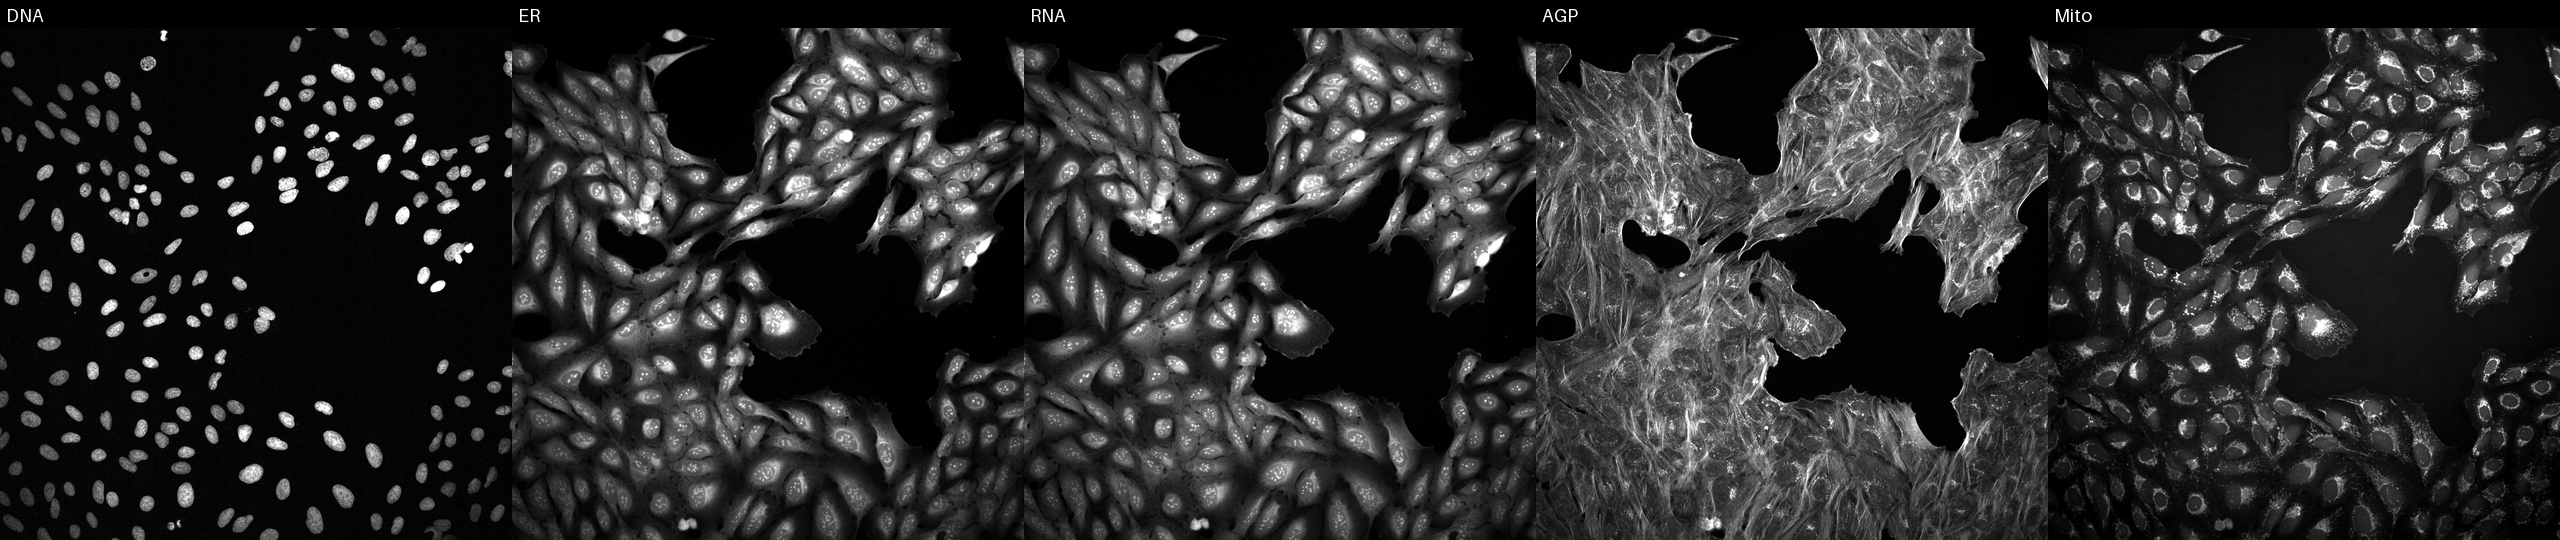
Five-channel Cell Painting image of U2OS cells treated with dexamethasone (positive-control compound) (JUMP id JCP2022_025848). From left to right: DNA (nuclei); ER (endoplasmic reticulum); RNA (nucleoli and cytoplasmic RNA); AGP (actin cytoskeleton, Golgi, and plasma membrane); Mito (mitochondria). Source 2, plate 1053600674, well K02.